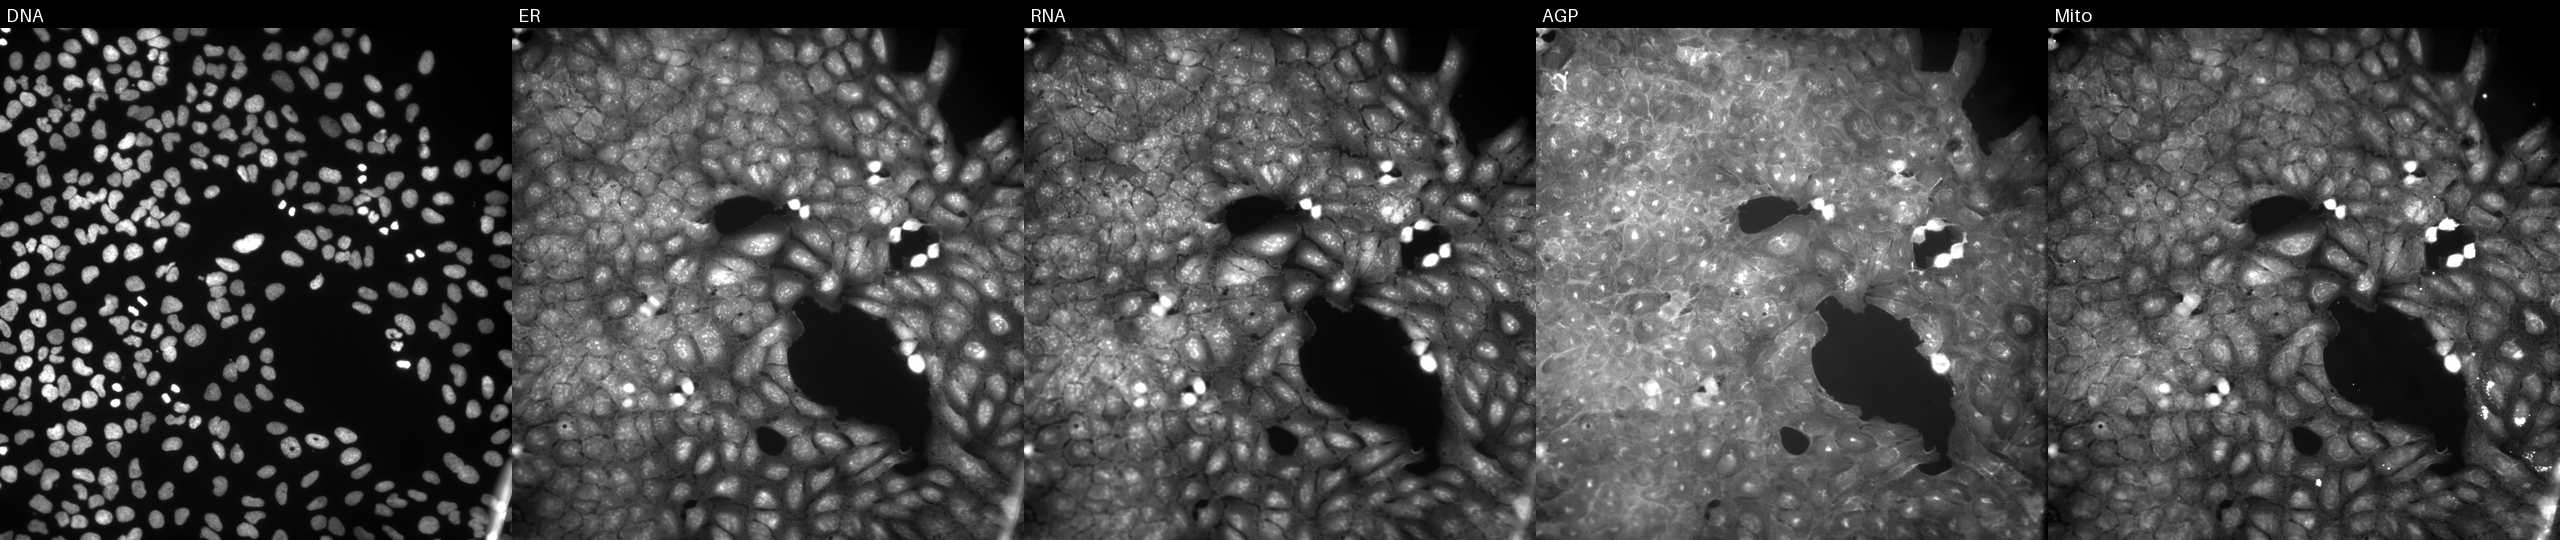
Channels (left→right): Hoechst 33342, concanavalin A, SYTO 14, phalloidin and WGA, MitoTracker. U2OS osteosarcoma cells treated with a small-molecule compound. Cell Painting assay, JUMP-CP dataset. Source 9, plate GR00003381, well AE19.